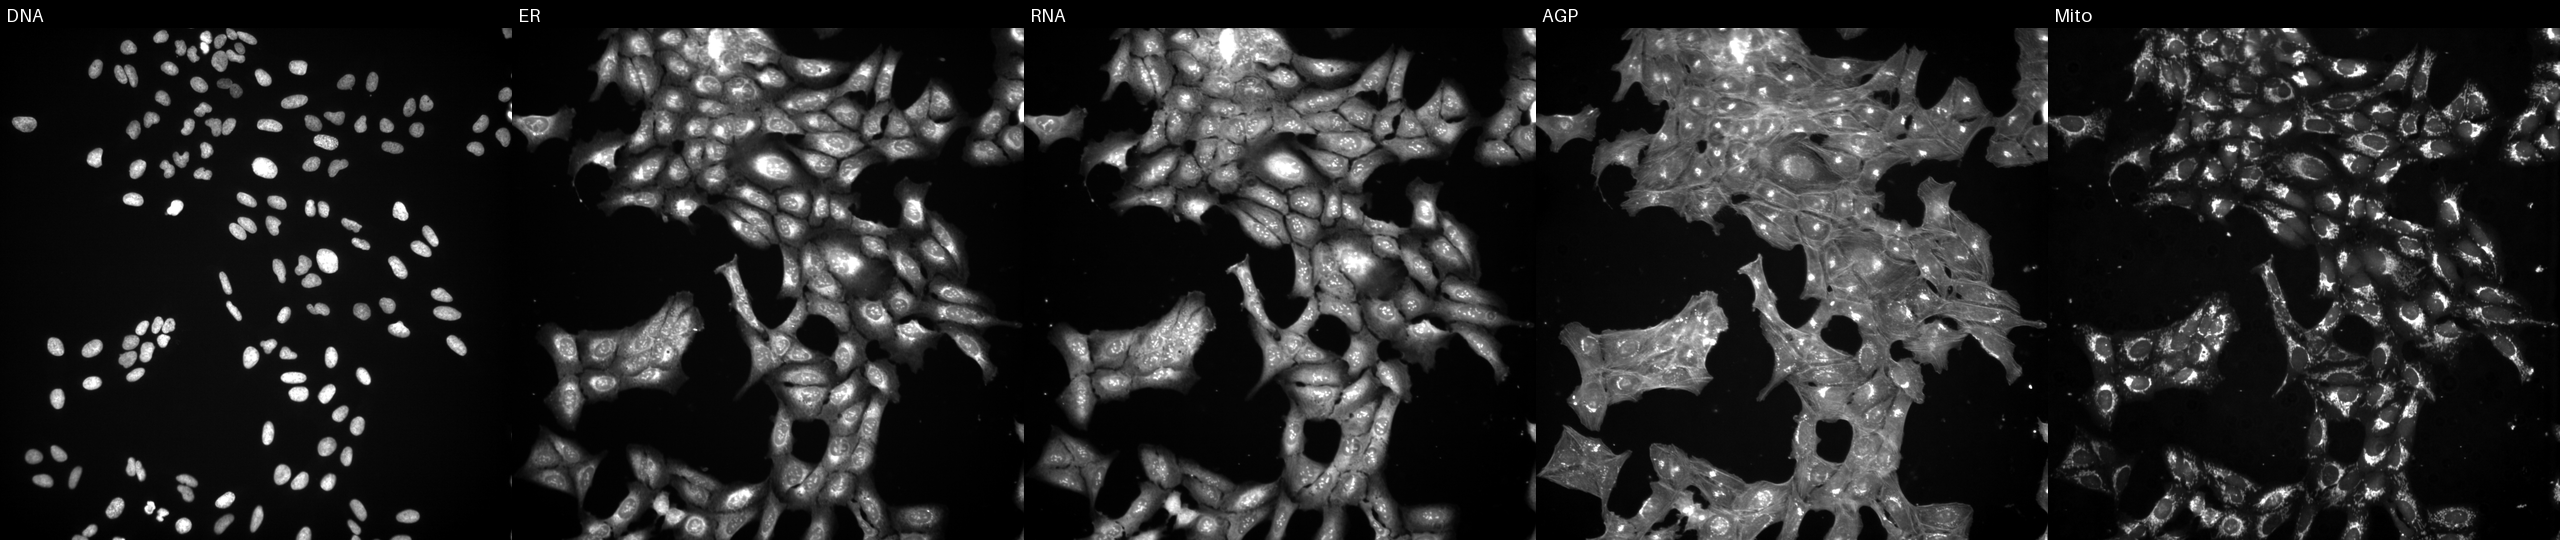
High-content fluorescence microscopy (Cell Painting). Cell line: U2OS. Perturbation: perturbed with a small-molecule compound (InChIKey MQPREDSGRRLUDP-UHFFFAOYSA-N) (JUMP id JCP2022_055896). The five panels, left to right, show Hoechst 33342, concanavalin A, SYTO 14, phalloidin and WGA, MitoTracker.